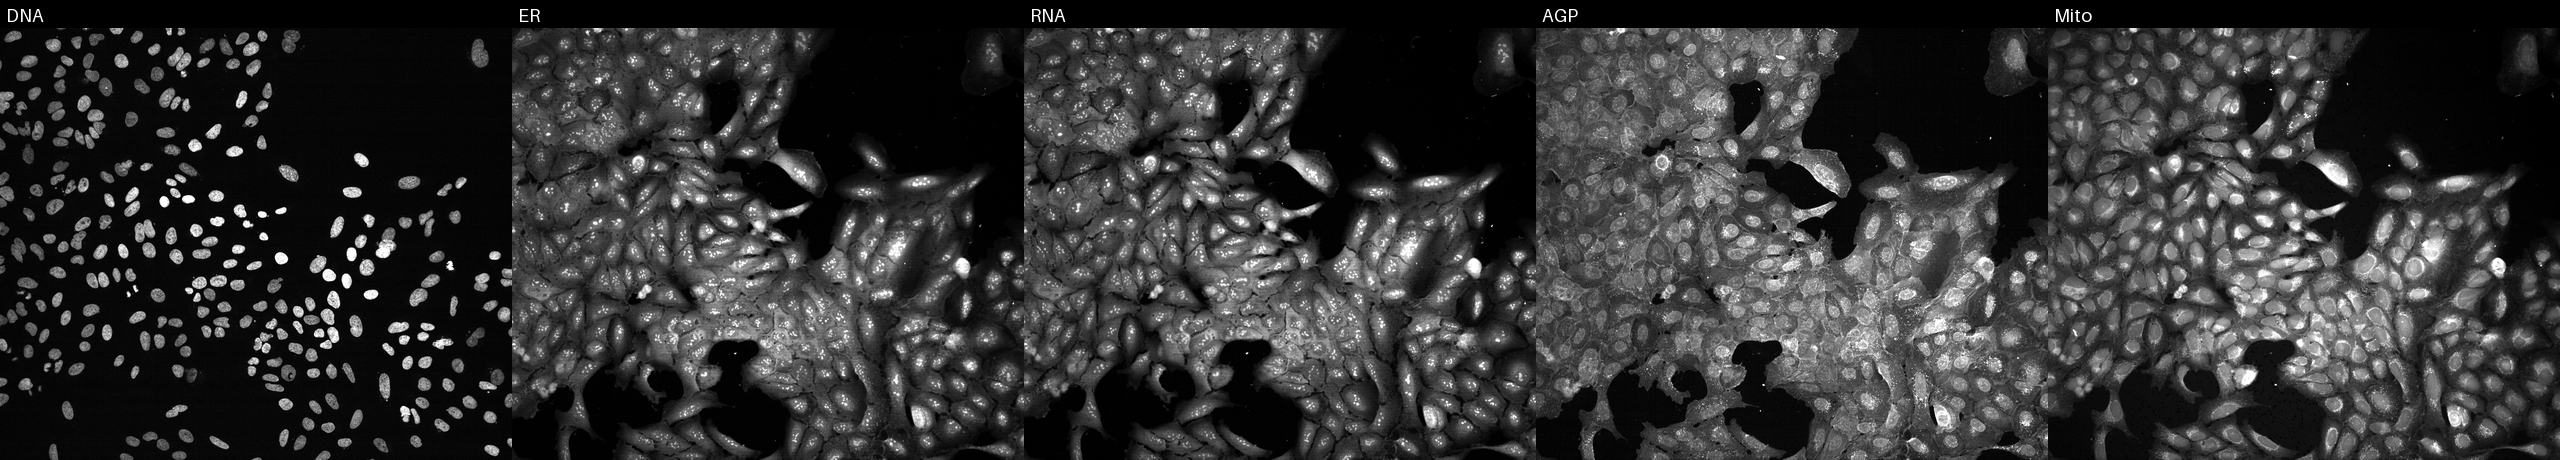
From left to right: DNA, ER, RNA, AGP, and Mito. U2OS osteosarcoma cells with DHX32 knocked out by CRISPR. Cell Painting assay, JUMP-CP dataset.